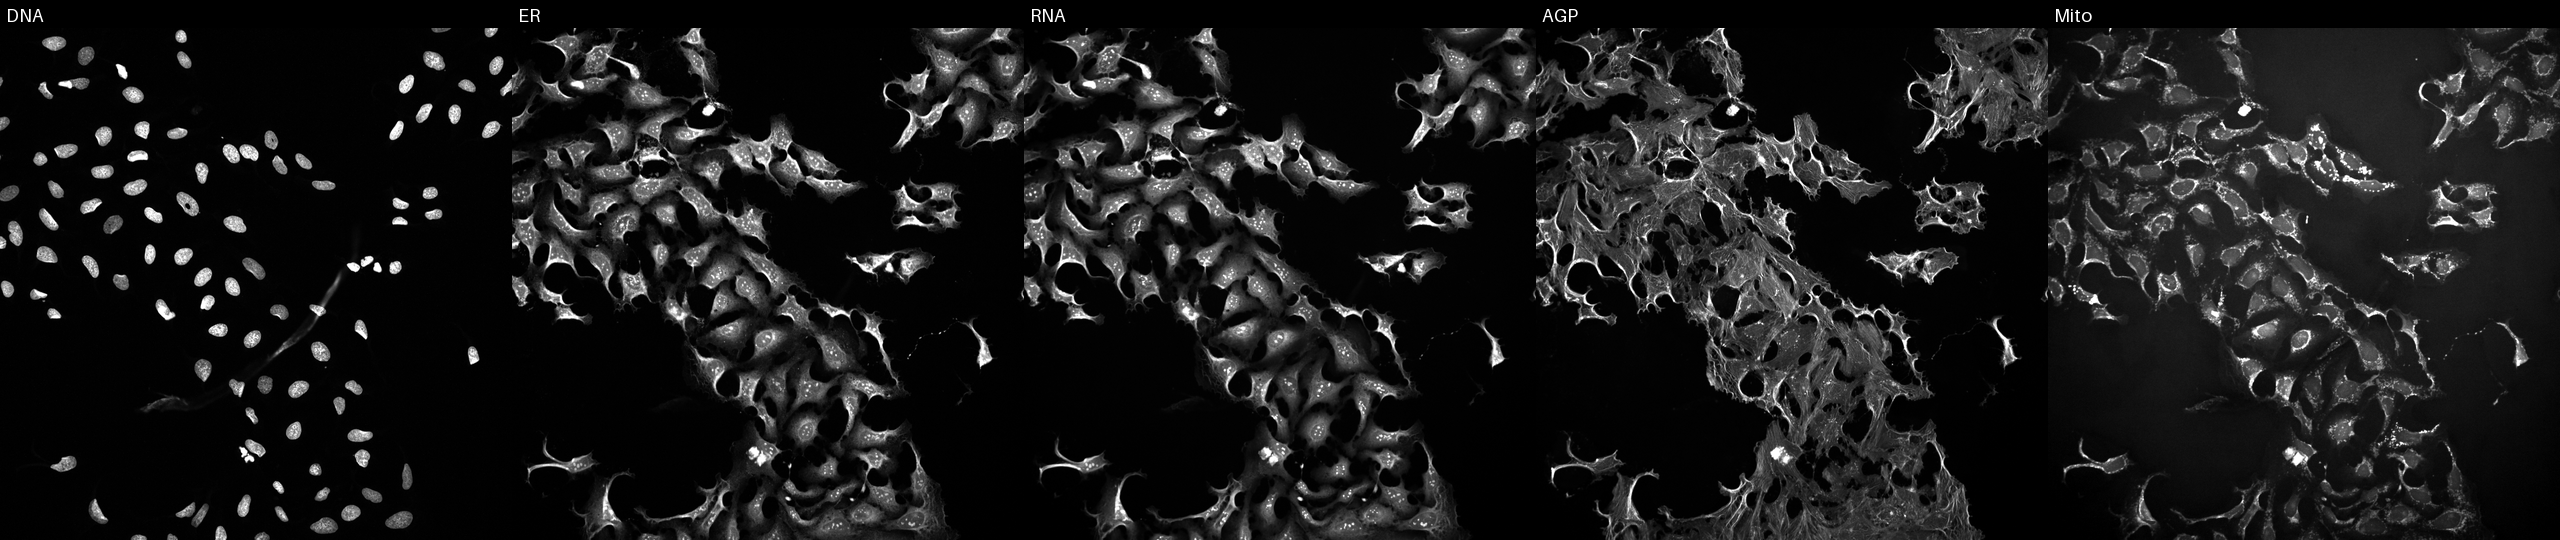
JUMP Cell Painting — TARGET2 plate. U2OS cells exposed to the positive-control compound FK-866. From left to right: Hoechst 33342, concanavalin A, SYTO 14, phalloidin and WGA, MitoTracker. Source 10, plate Dest210726-160150, well H04.